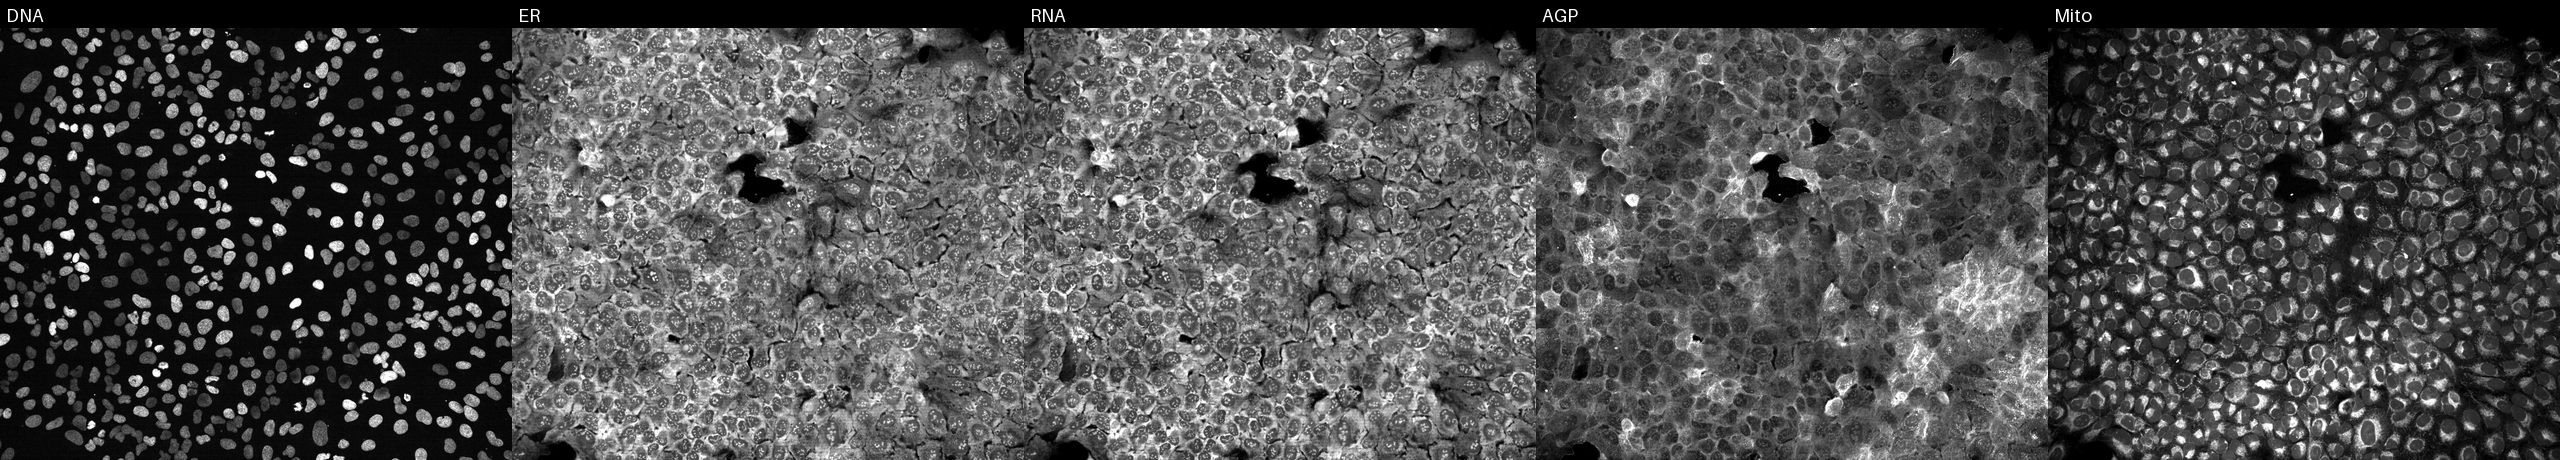
This image strip shows the five Cell Painting channels for a single field of U2OS cells with SMYD3 knocked out by CRISPR (JUMP id JCP2022_806657). The five panels, left to right, show DNA, ER, RNA, AGP, and Mito.